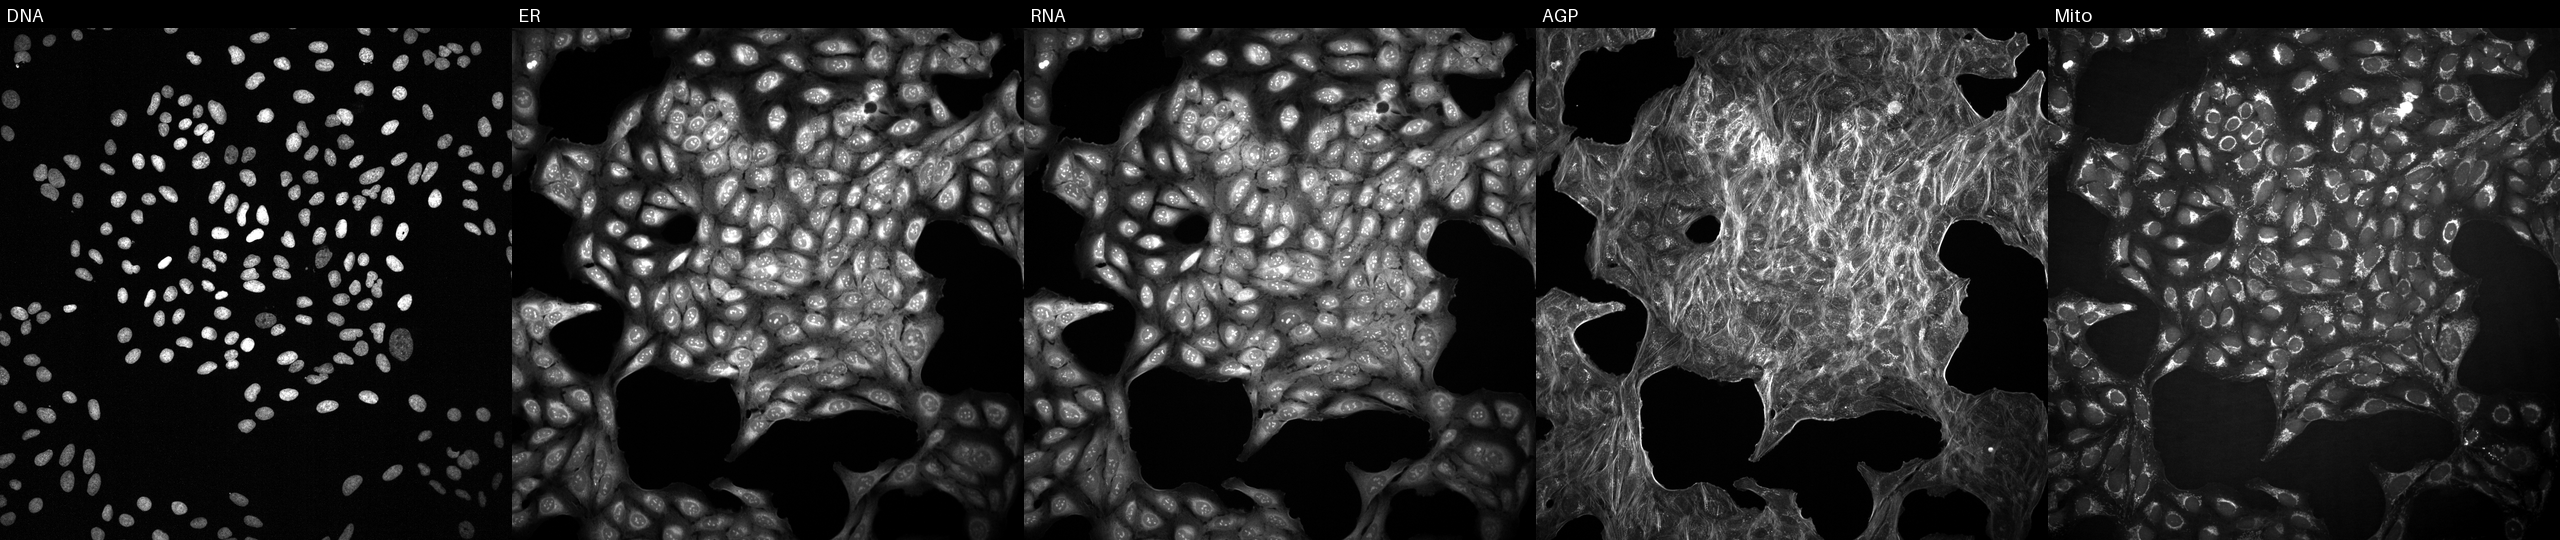
Five-channel Cell Painting image of U2OS cells treated with DMSO vehicle only (negative control). From left to right: Hoechst 33342, concanavalin A, SYTO 14, phalloidin and WGA, MitoTracker.